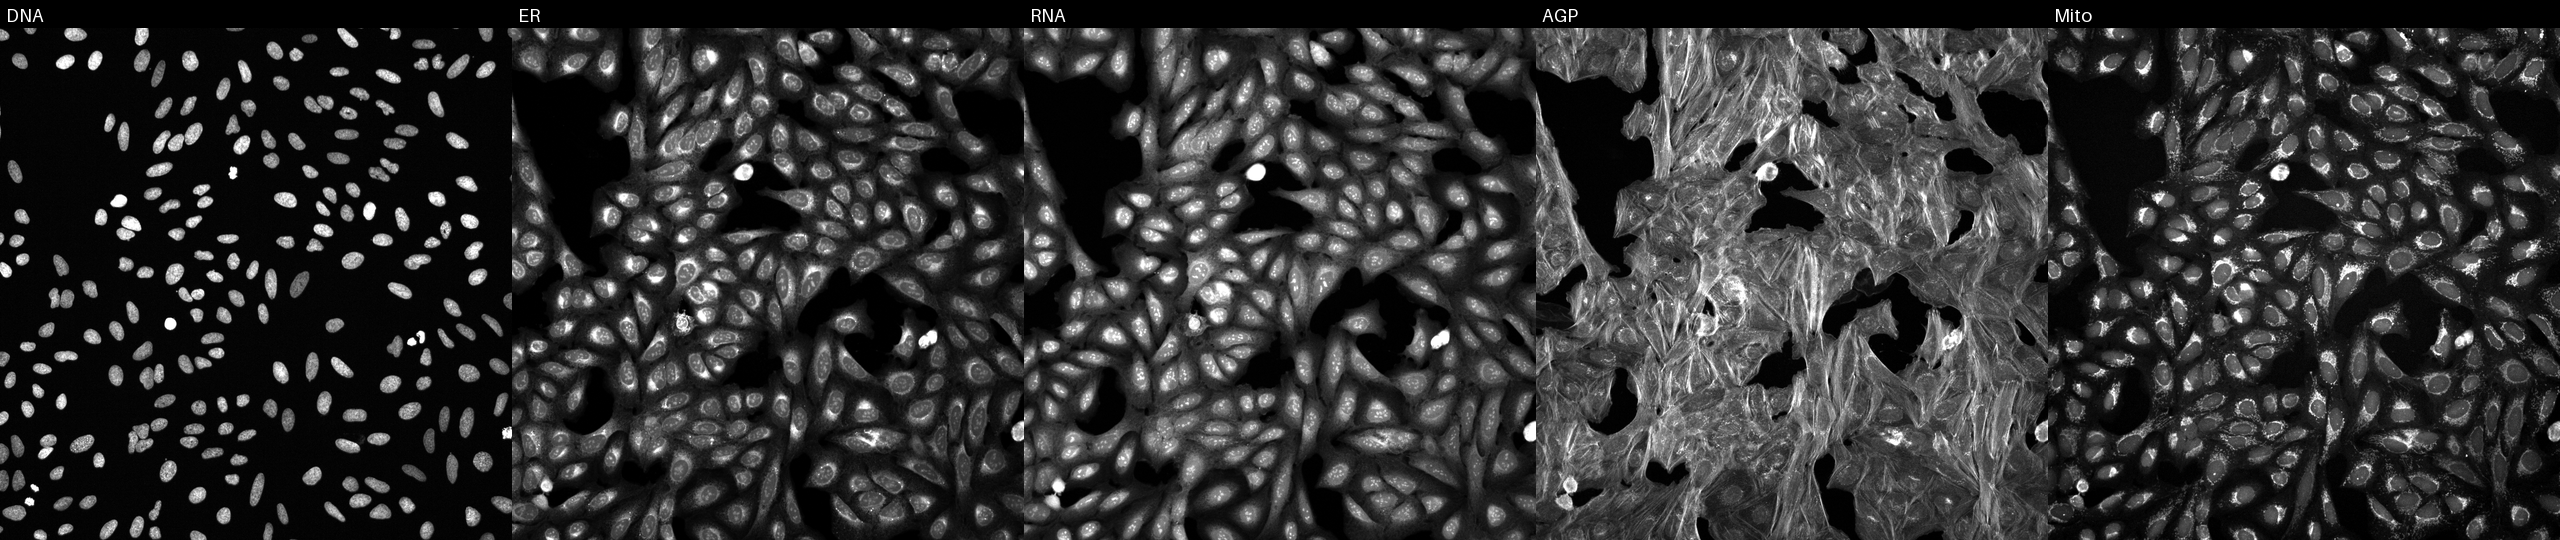
JUMP Cell Painting — TARGET2 plate. U2OS cells perturbed with a small-molecule compound (InChIKey WXXSNCNJFUAIDG-UHFFFAOYSA-N) [SMILES: COC(=O)N(C)c1c(N)[nH]c(-c2nn(Cc3ccccc3F)c3ncccc23)nc1=N] (JUMP id JCP2022_101929). Channels (left→right): DNA (nuclei); ER (endoplasmic reticulum); RNA (nucleoli and cytoplasmic RNA); AGP (actin cytoskeleton, Golgi, and plasma membrane); Mito (mitochondria).